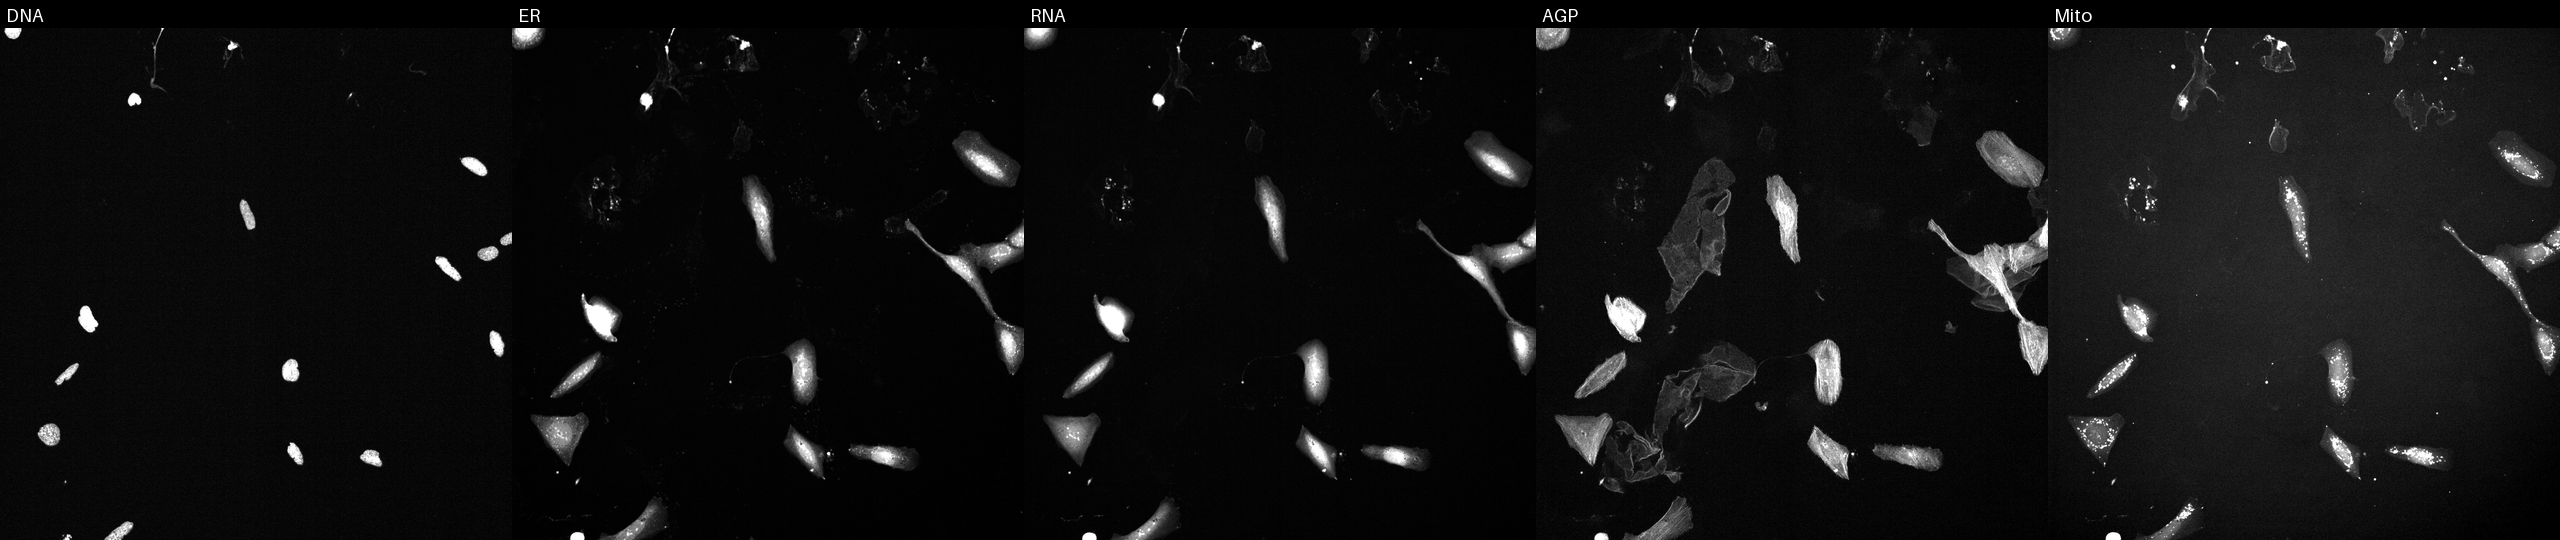
This image strip shows the five Cell Painting channels for a single field of U2OS cells exposed to a small-molecule compound (InChIKey HYFHYPWGAURHIV-UHFFFAOYSA-N) (JUMP id JCP2022_033400). The five panels, left to right, show DNA (nuclei); ER (endoplasmic reticulum); RNA (nucleoli and cytoplasmic RNA); AGP (actin cytoskeleton, Golgi, and plasma membrane); Mito (mitochondria).